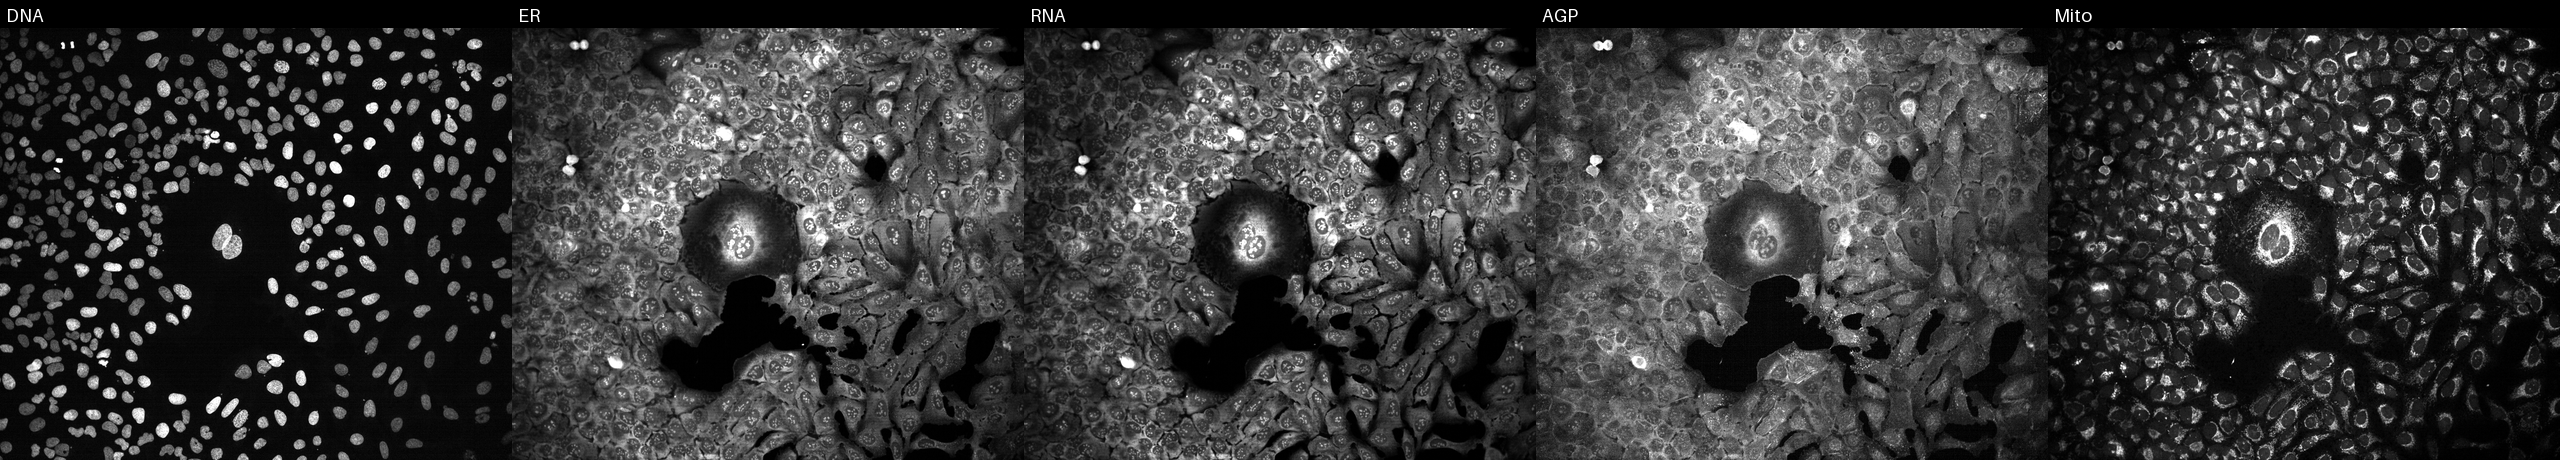
U2OS cells, Cell Painting assay, with GPAT3 knocked out by CRISPR. Panels show, left to right, DNA, ER, RNA, AGP, and Mito. Each panel is percentile-stretched 16-bit fluorescence.